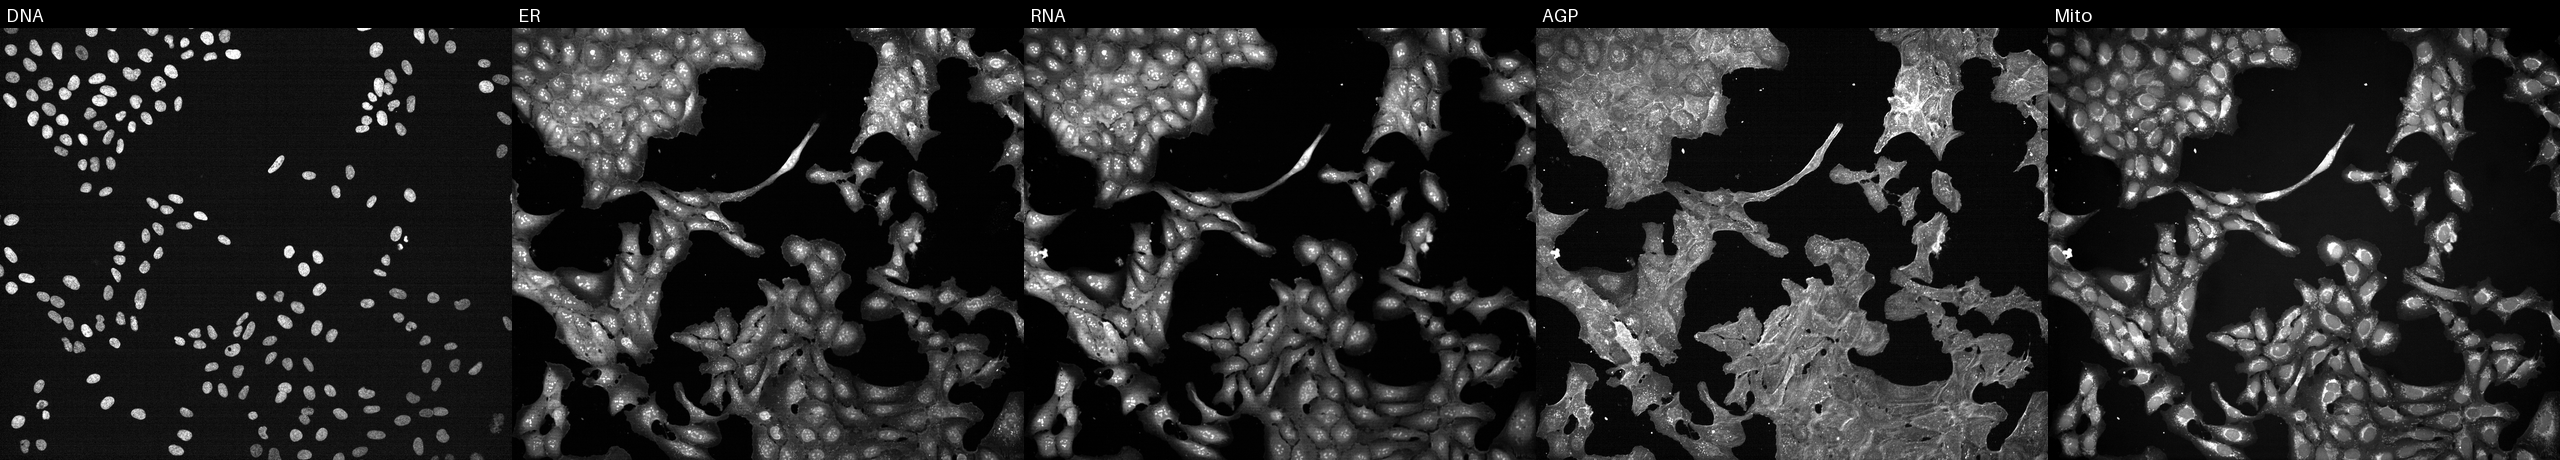
High-content fluorescence microscopy (Cell Painting). Cell line: U2OS. Perturbation: perturbed with a small-molecule compound (InChIKey ALBKMJDFBZVHAK-UHFFFAOYSA-N) [SMILES: CCOC(=O)c1ncc2[nH]c3ccc(OCc4ccccc4)cc3c2c1COC]. Channels (left→right): DNA, ER, RNA, AGP, and Mito.